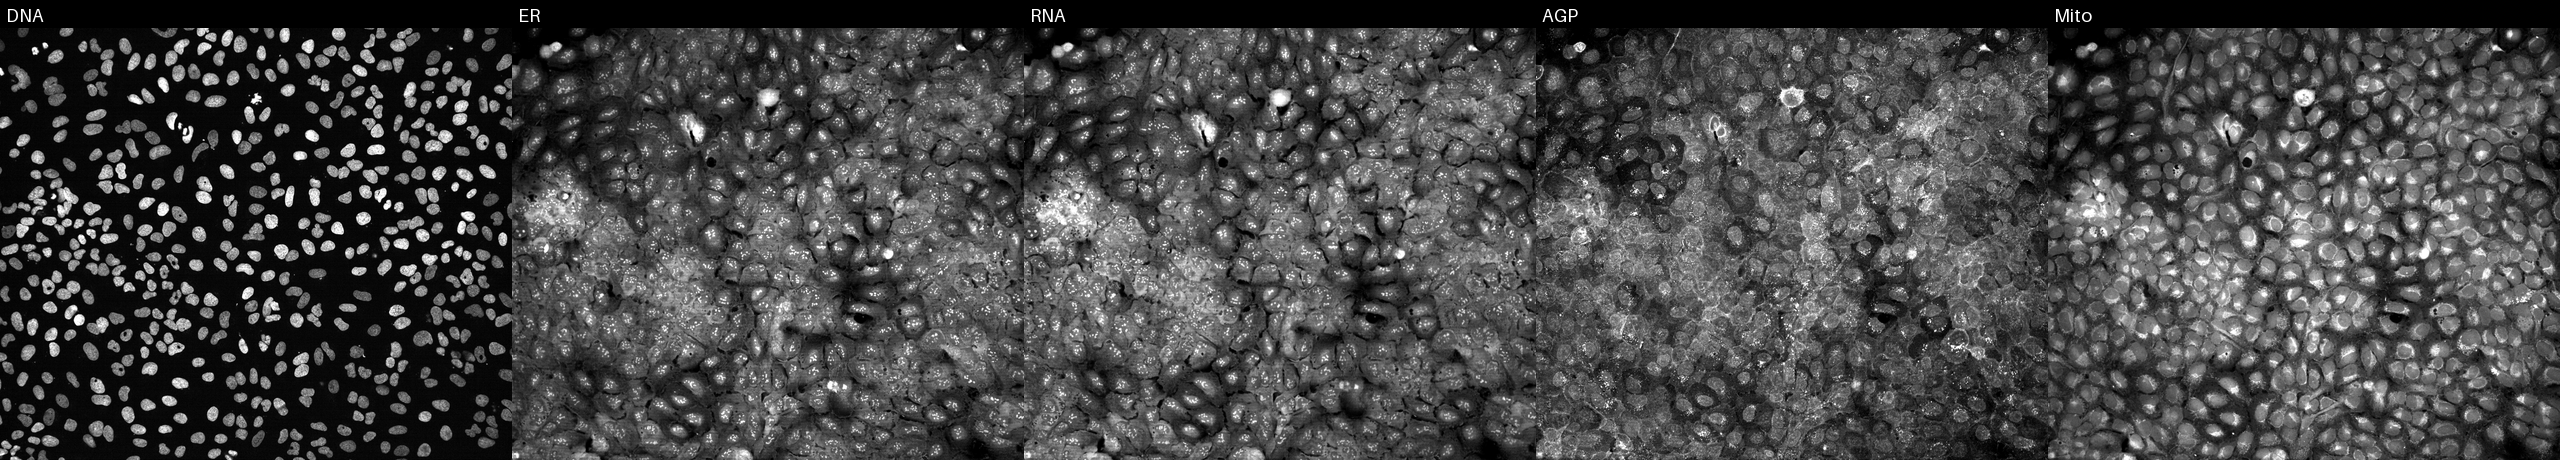
Channels (left→right): DNA (nuclei); ER (endoplasmic reticulum); RNA (nucleoli and cytoplasmic RNA); AGP (actin cytoskeleton, Golgi, and plasma membrane); Mito (mitochondria). U2OS osteosarcoma cells following CRISPR knockout of PTGIS (JUMP id JCP2022_805655). Cell Painting assay, JUMP-CP dataset. Source 13, plate CP-CC9-R1-01, well F17.